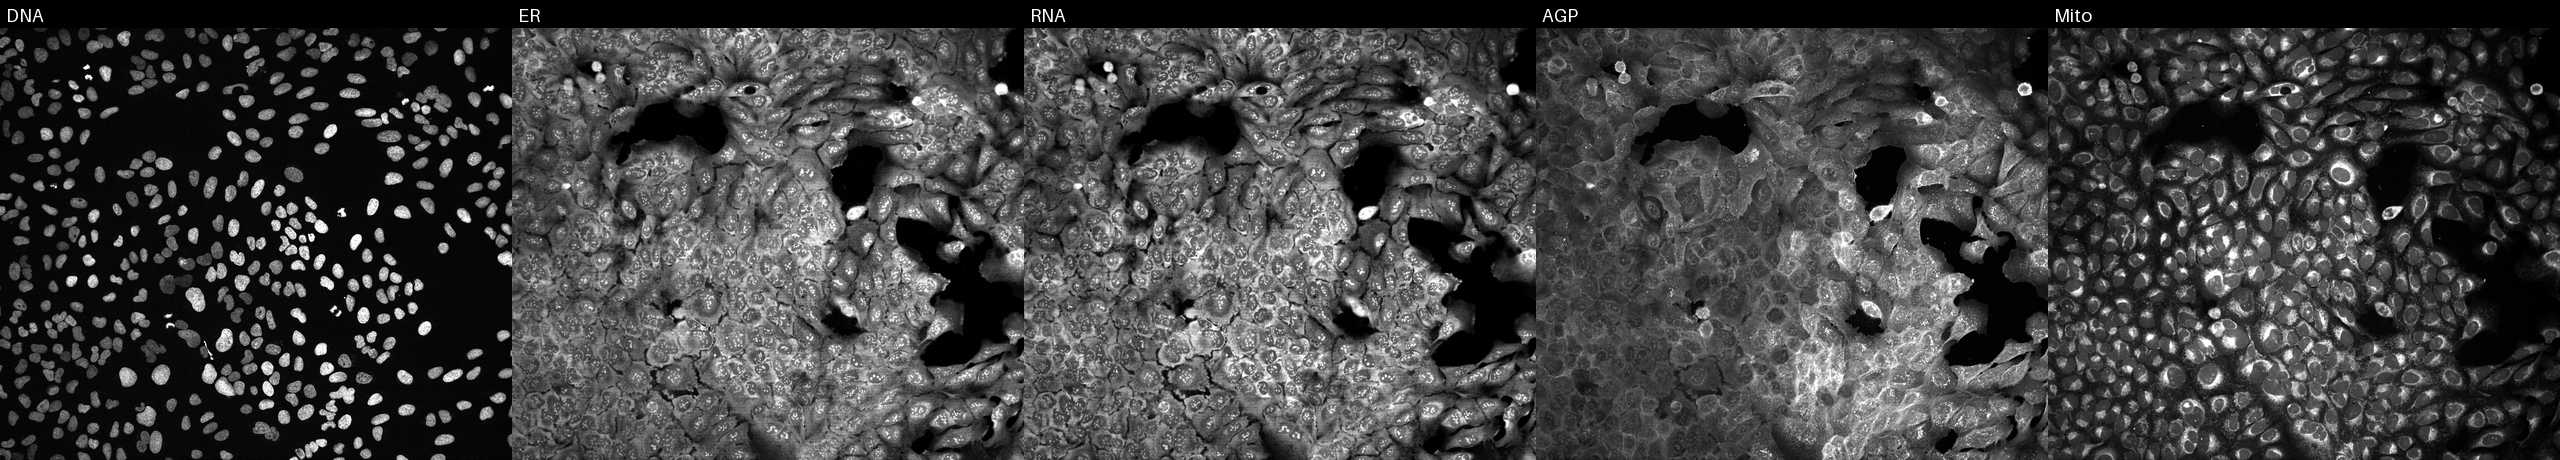
U2OS cells, Cell Painting assay, with F12 knocked out by CRISPR (JUMP id JCP2022_802229). The five panels, left to right, show DNA (nuclei); ER (endoplasmic reticulum); RNA (nucleoli and cytoplasmic RNA); AGP (actin cytoskeleton, Golgi, and plasma membrane); Mito (mitochondria). Each panel is percentile-stretched 16-bit fluorescence.